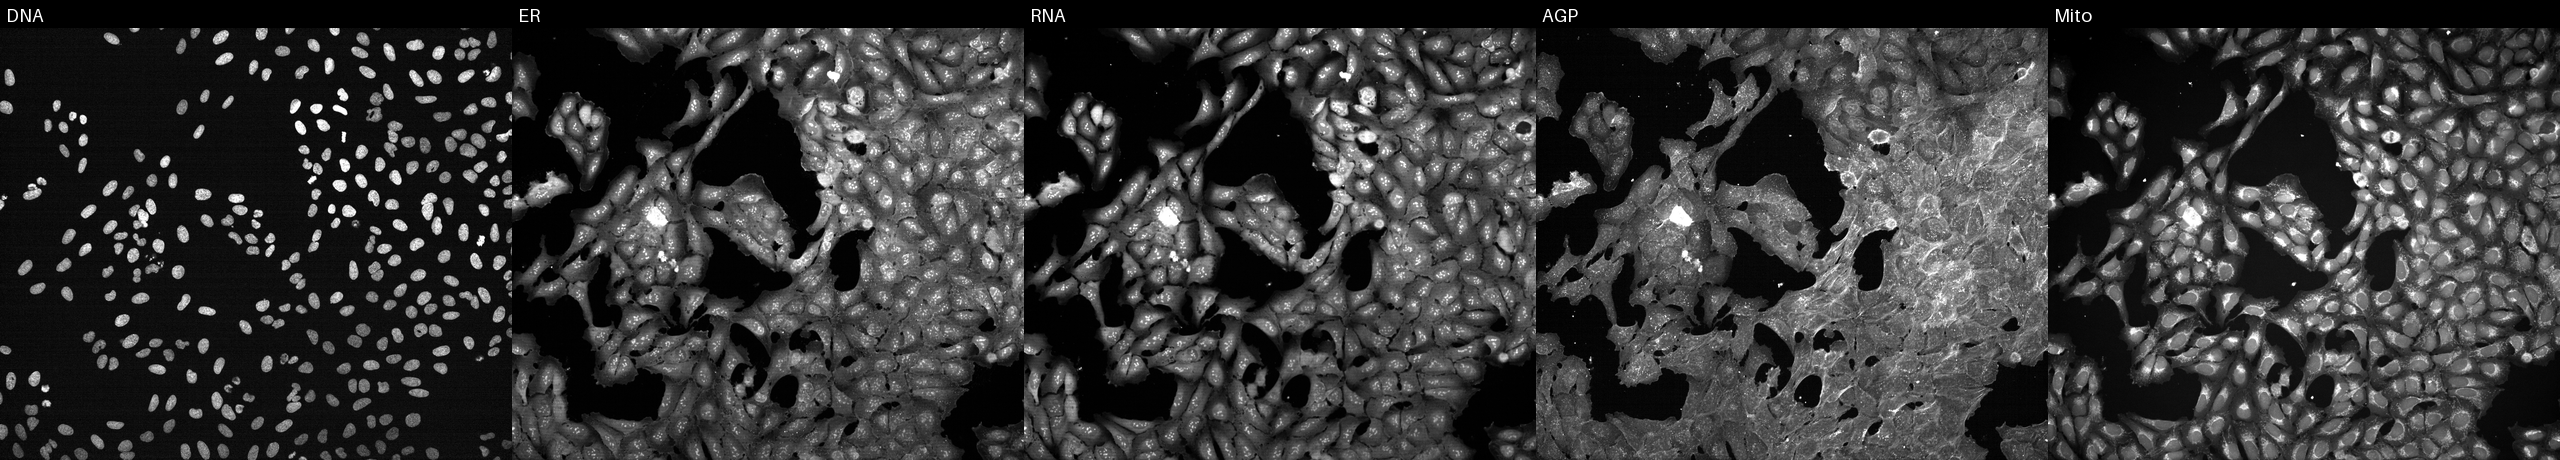
JUMP Cell Painting — TARGET2 plate. U2OS cells treated with a small-molecule compound (InChIKey YCYMCMYLORLIJX-UHFFFAOYSA-N) (JUMP id JCP2022_107658). The five panels, left to right, show DNA, ER, RNA, AGP, and Mito. Source 7, plate CP2-SC1-25, well M07.